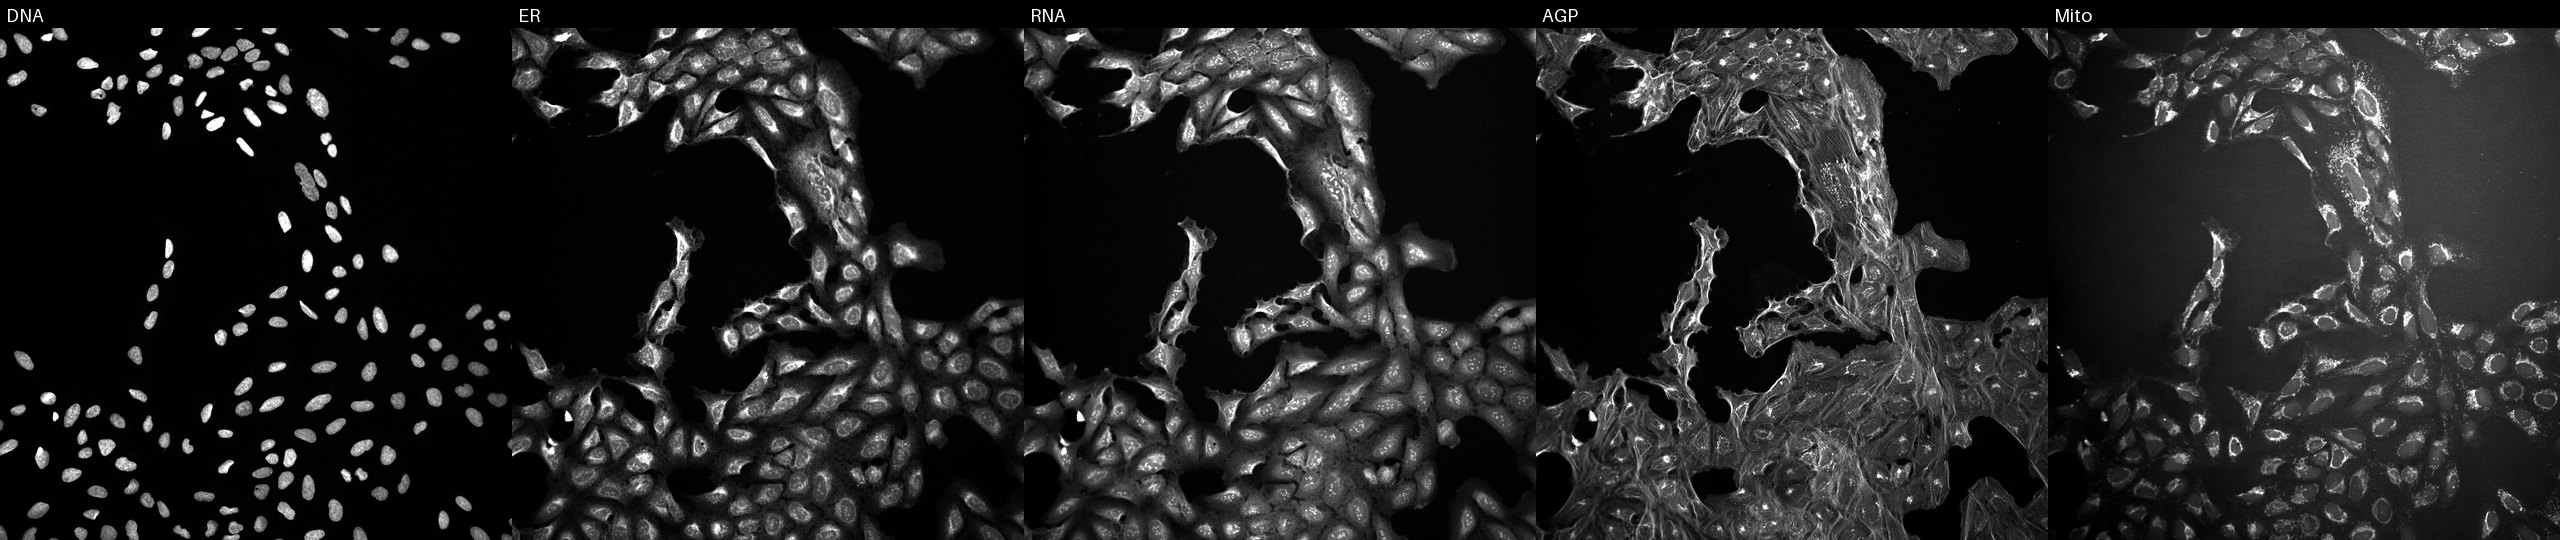
JUMP Cell Painting — COMPOUND plate. U2OS cells exposed to a small-molecule compound (InChIKey YOPKTQLXEOKYQX-UHFFFAOYSA-N) [SMILES: O=C(CSCc1ccccc1)NC1CCN(c2cnsn2)CC1] (JUMP id JCP2022_109790). From left to right: Hoechst 33342, concanavalin A, SYTO 14, phalloidin and WGA, MitoTracker.